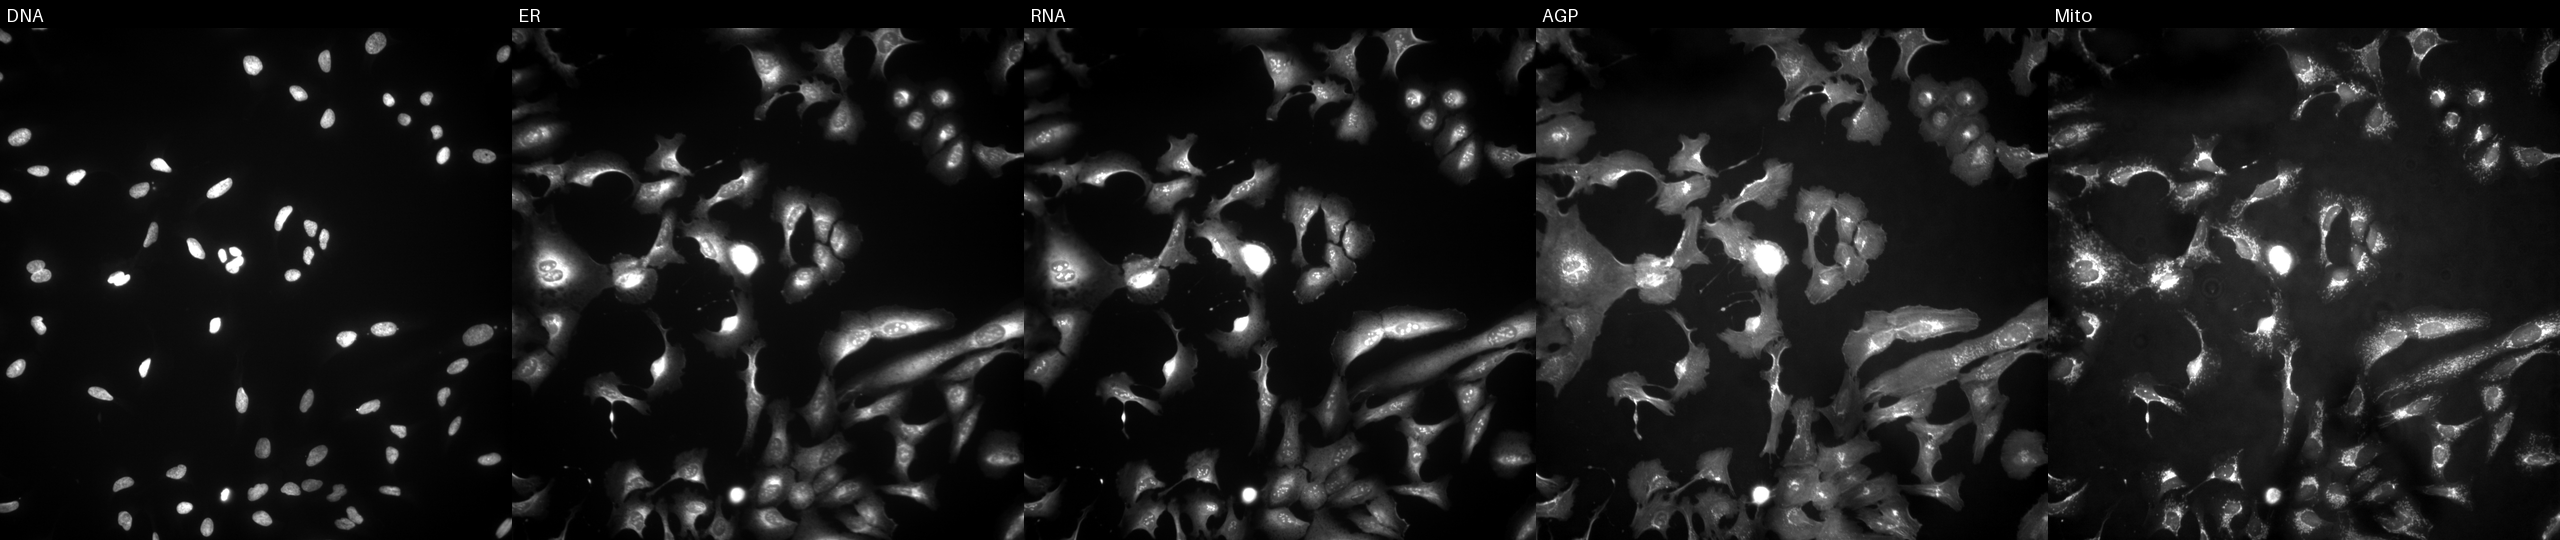
Channels (left→right): DNA, ER, RNA, AGP, and Mito. U2OS osteosarcoma cells transduced with an ORF construct for PSG1 (JUMP id JCP2022_910311). Cell Painting assay, JUMP-CP dataset.